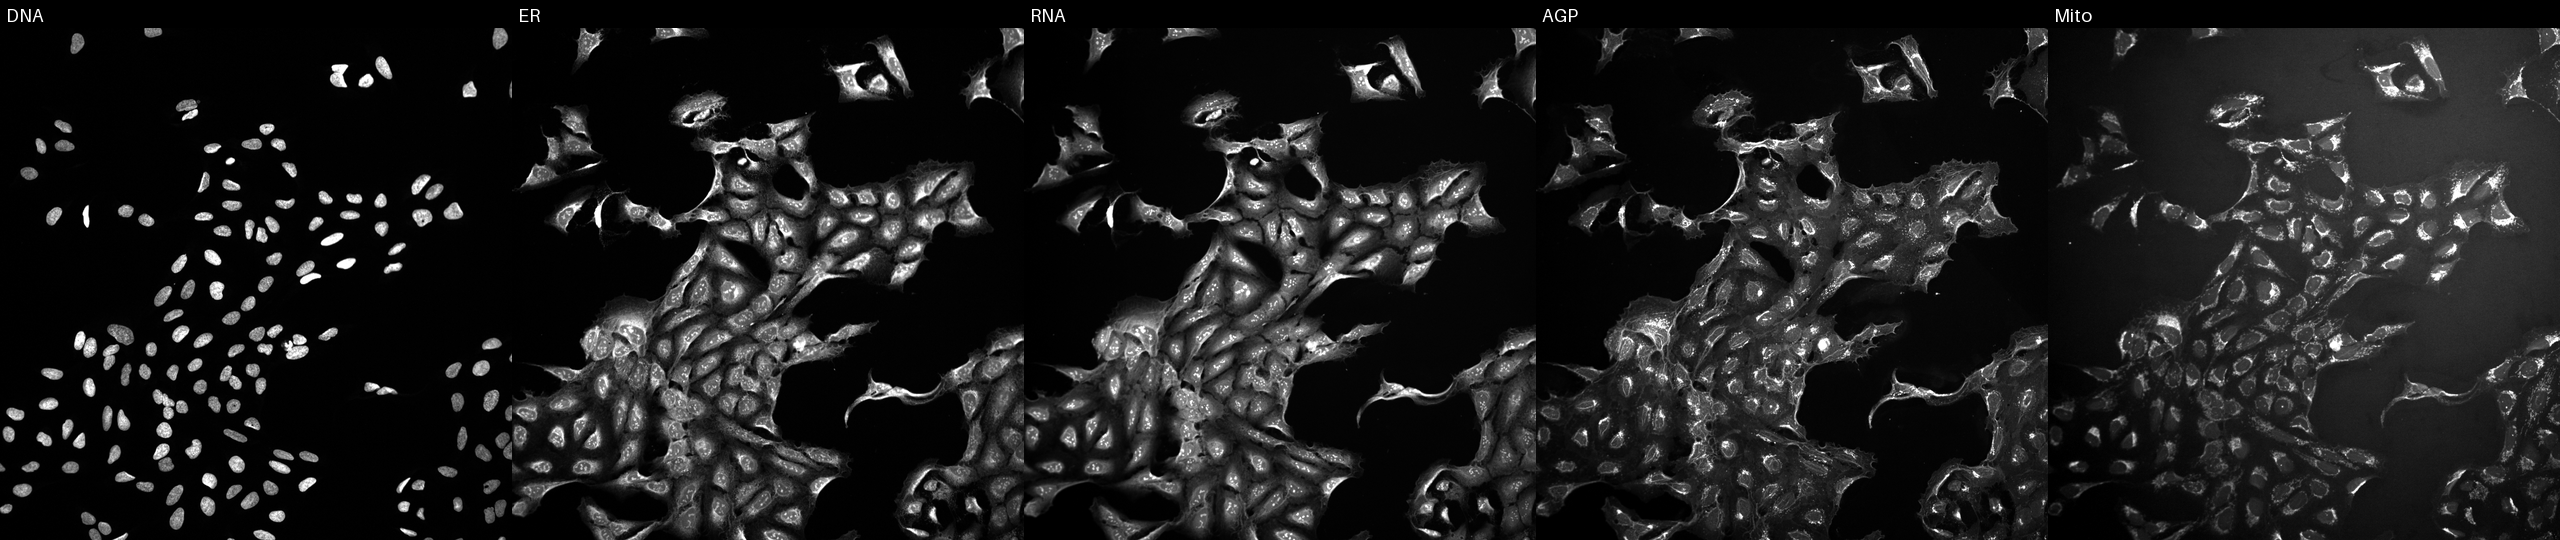
Panels show, left to right, DNA, ER, RNA, AGP, and Mito. U2OS osteosarcoma cells exposed to a small-molecule compound. Cell Painting assay, JUMP-CP dataset.